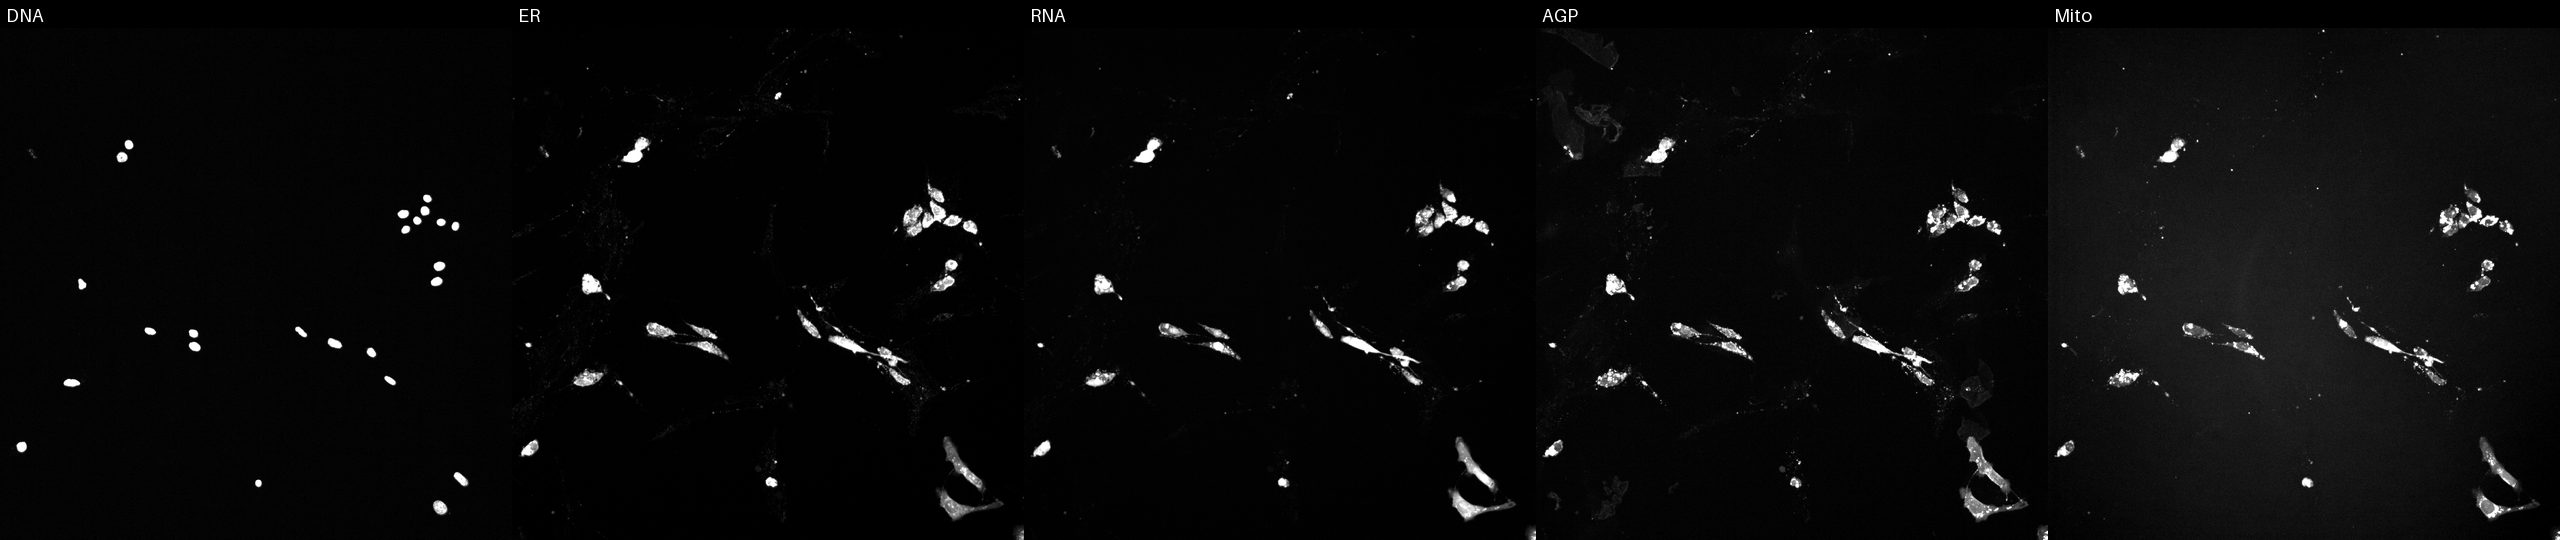
High-content fluorescence microscopy (Cell Painting). Cell line: U2OS. Perturbation: perturbed with a small-molecule compound (InChIKey DPJNKUOXBZSZAI-UHFFFAOYSA-N) (JUMP id JCP2022_017377). The five panels, left to right, show DNA (nuclei); ER (endoplasmic reticulum); RNA (nucleoli and cytoplasmic RNA); AGP (actin cytoskeleton, Golgi, and plasma membrane); Mito (mitochondria). Source 6, plate 110000293093, well M05.